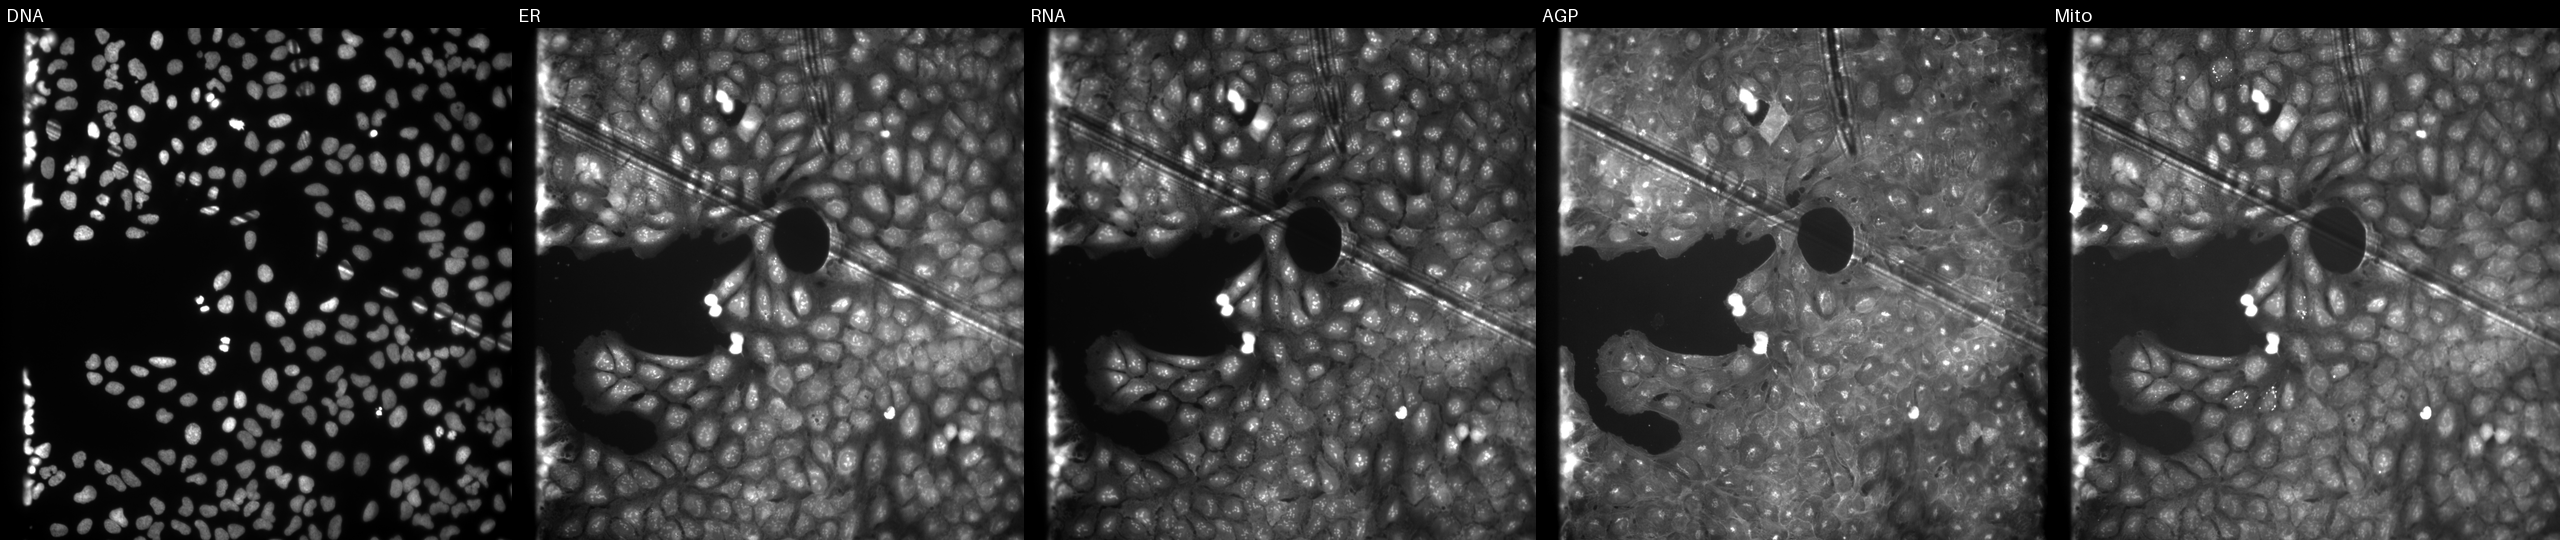
Five-channel Cell Painting image of U2OS cells treated with a small-molecule compound [SMILES: CC(=O)OCCNc1ccc2noc3c2c1C(=O)c1ccccc1-3]. The five panels, left to right, show DNA (nuclei); ER (endoplasmic reticulum); RNA (nucleoli and cytoplasmic RNA); AGP (actin cytoskeleton, Golgi, and plasma membrane); Mito (mitochondria).